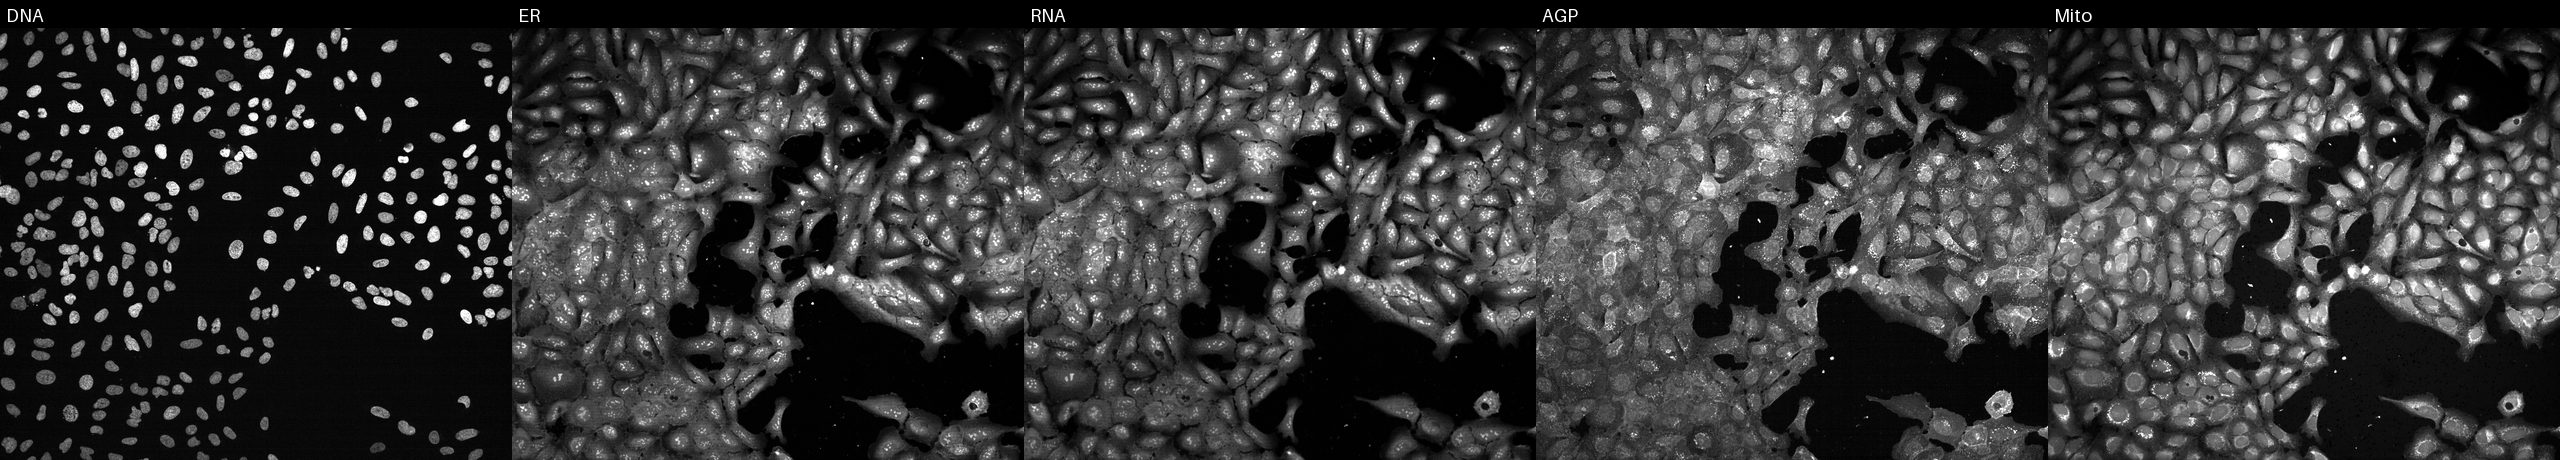
Five-channel Cell Painting image of U2OS cells following CRISPR knockout of SLC2A4 (JUMP id JCP2022_806489). Channels (left→right): Hoechst 33342, concanavalin A, SYTO 14, phalloidin and WGA, MitoTracker.